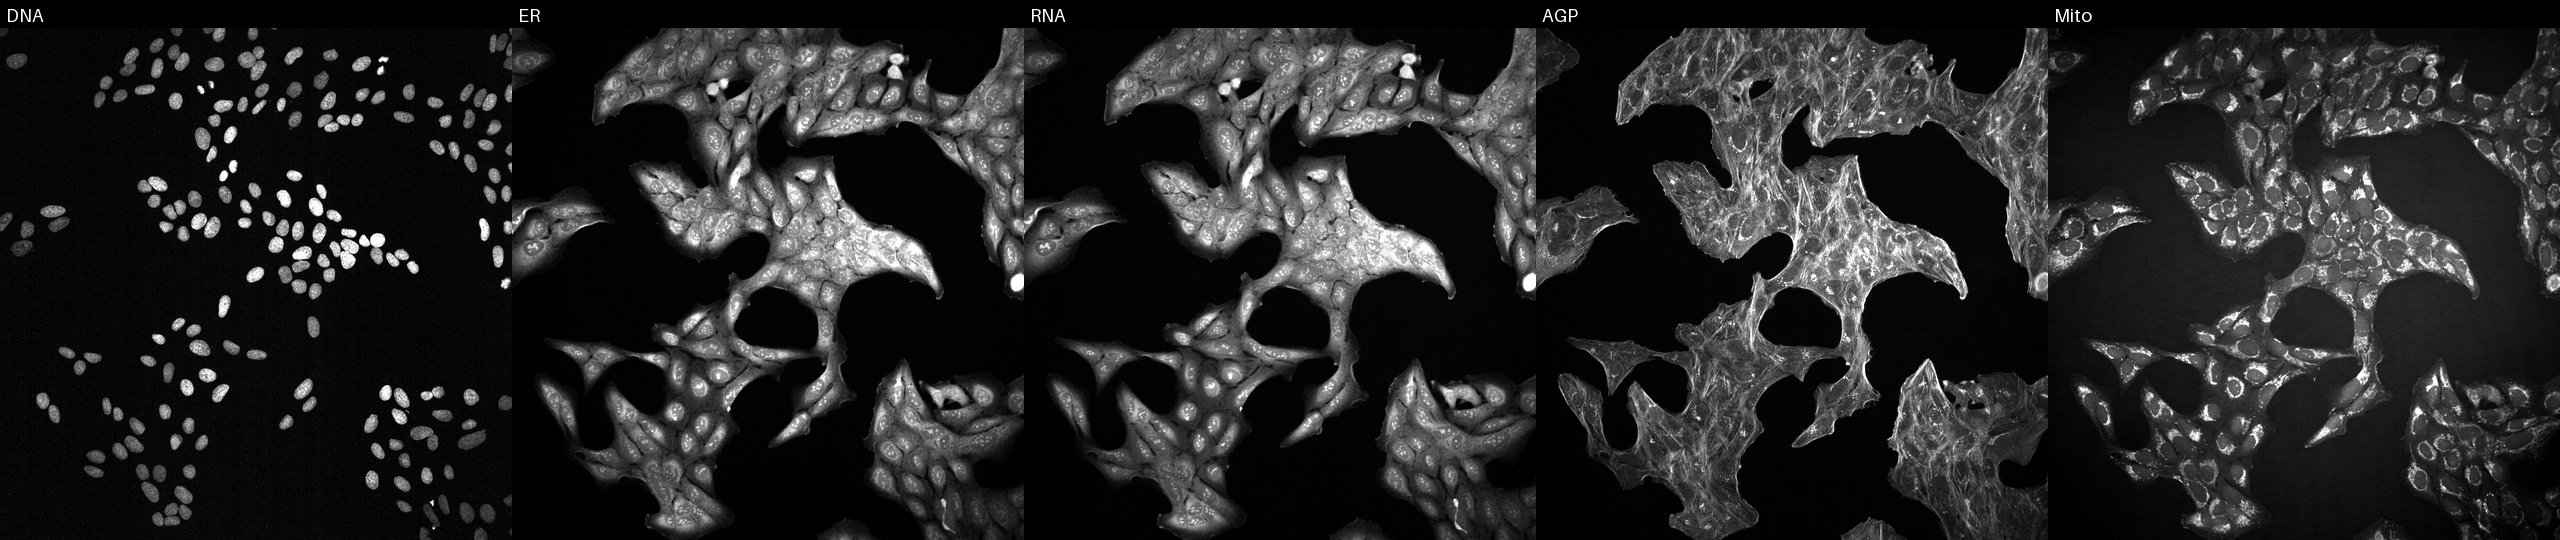
JUMP Cell Painting — TARGET2 plate. U2OS cells treated with a small-molecule compound (InChIKey IIQUYGWWHIHOCF-UHFFFAOYSA-N) (JUMP id JCP2022_035296). Channels (left→right): DNA, ER, RNA, AGP, and Mito. Source 2, plate 1053599503, well J01.